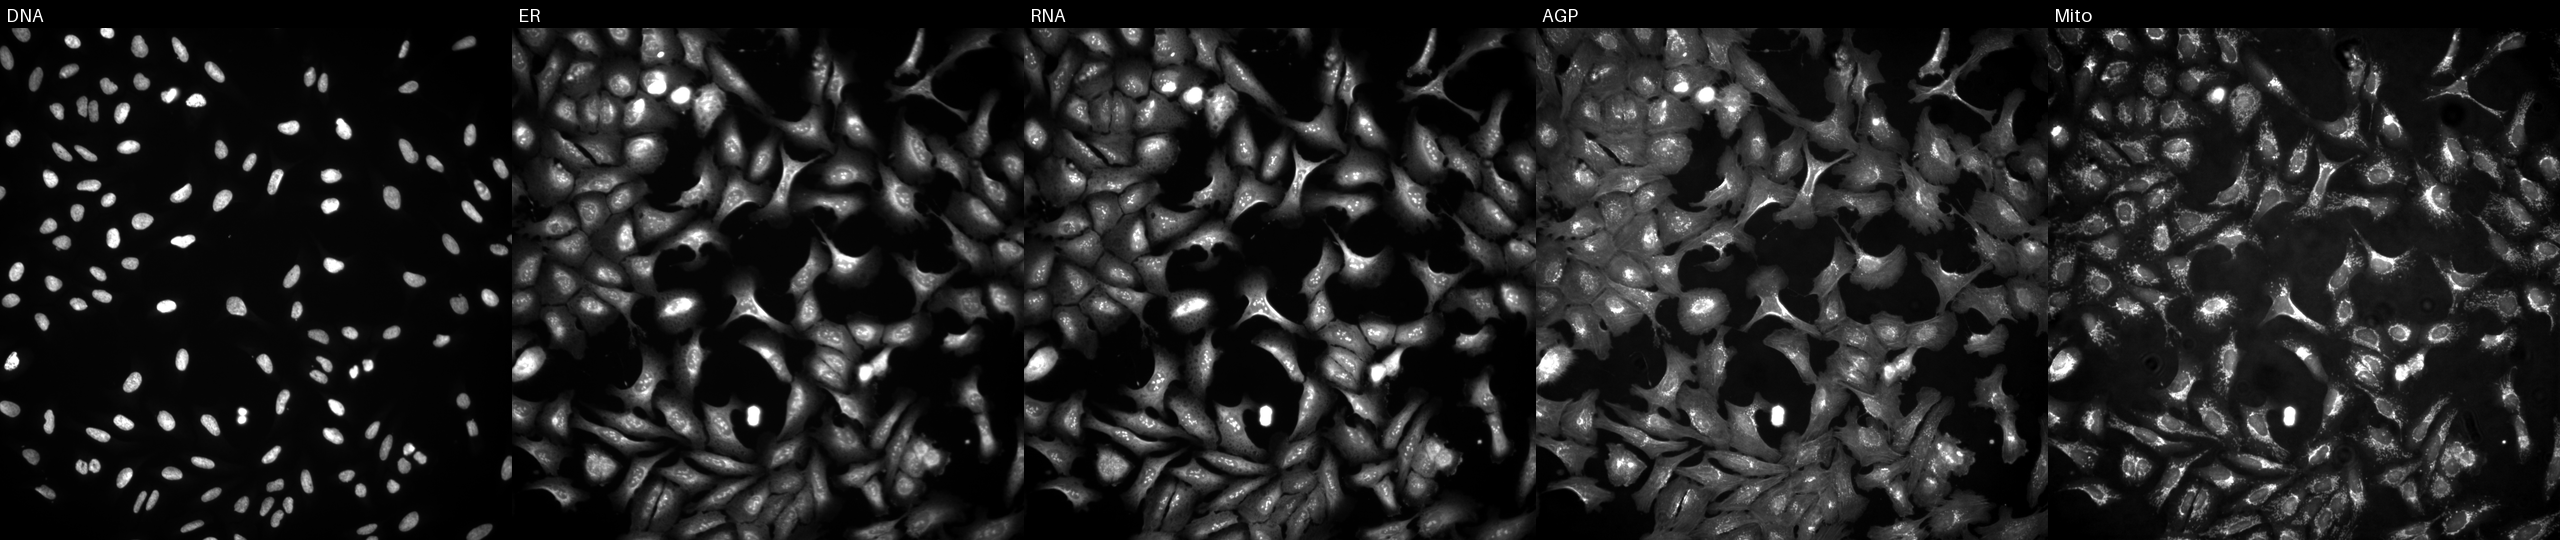
Five-channel Cell Painting image of U2OS cells transduced with an ORF construct for FABP6 (JUMP id JCP2022_905792). Channels (left→right): DNA (nuclei); ER (endoplasmic reticulum); RNA (nucleoli and cytoplasmic RNA); AGP (actin cytoskeleton, Golgi, and plasma membrane); Mito (mitochondria).